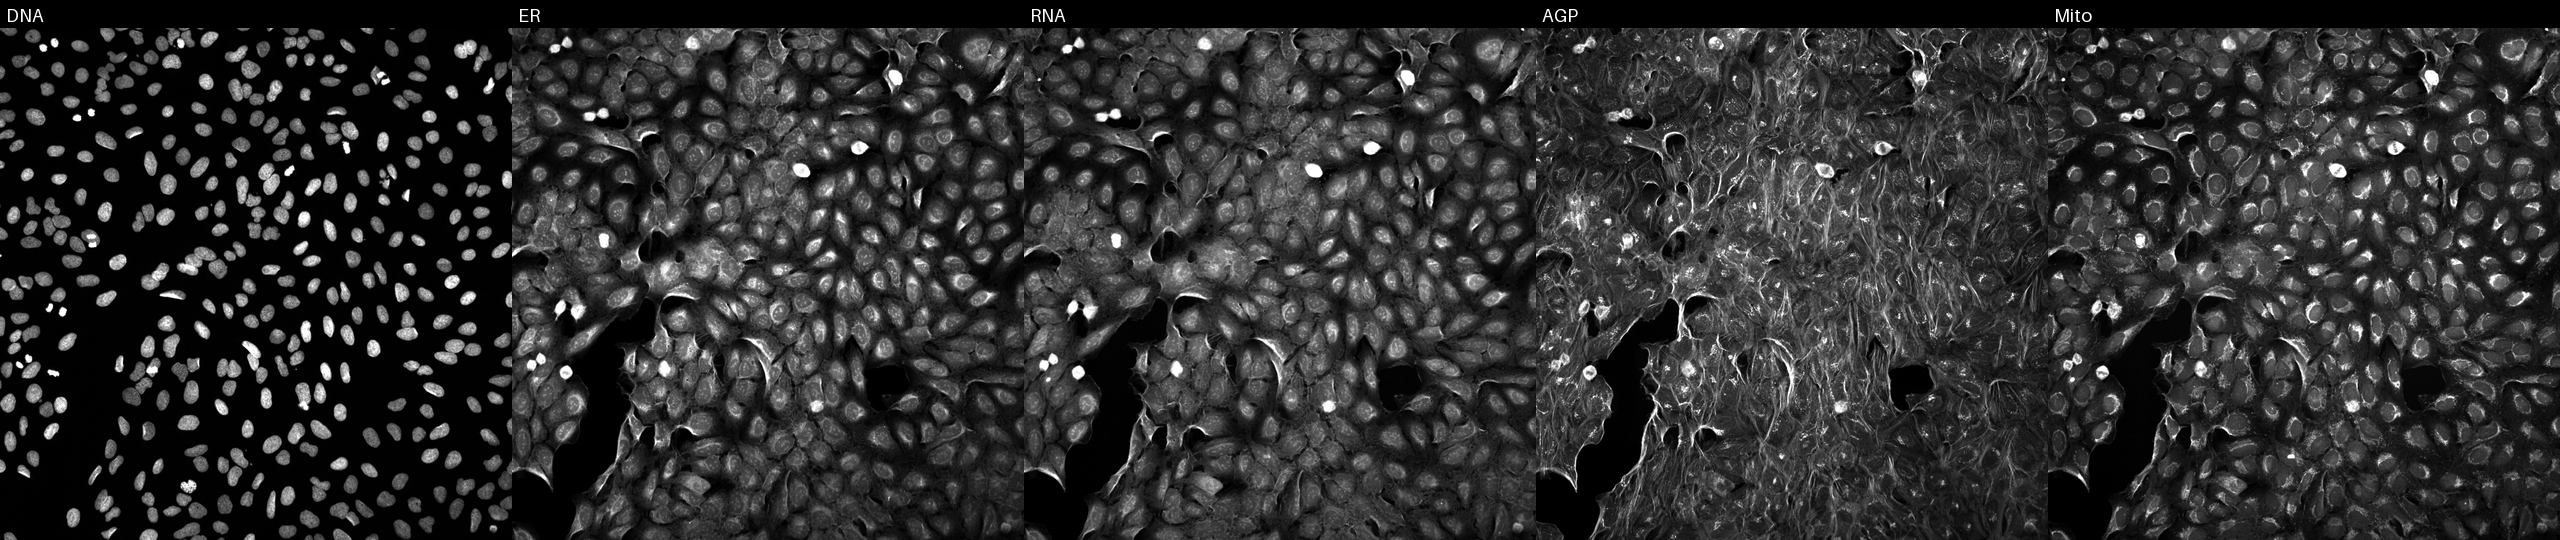
High-content fluorescence microscopy (Cell Painting). Cell line: U2OS. Perturbation: perturbed with a small-molecule compound (InChIKey ZNNLBTZKUZBEKO-UHFFFAOYSA-N) (JUMP id JCP2022_114461). From left to right: DNA (nuclei); ER (endoplasmic reticulum); RNA (nucleoli and cytoplasmic RNA); AGP (actin cytoskeleton, Golgi, and plasma membrane); Mito (mitochondria).